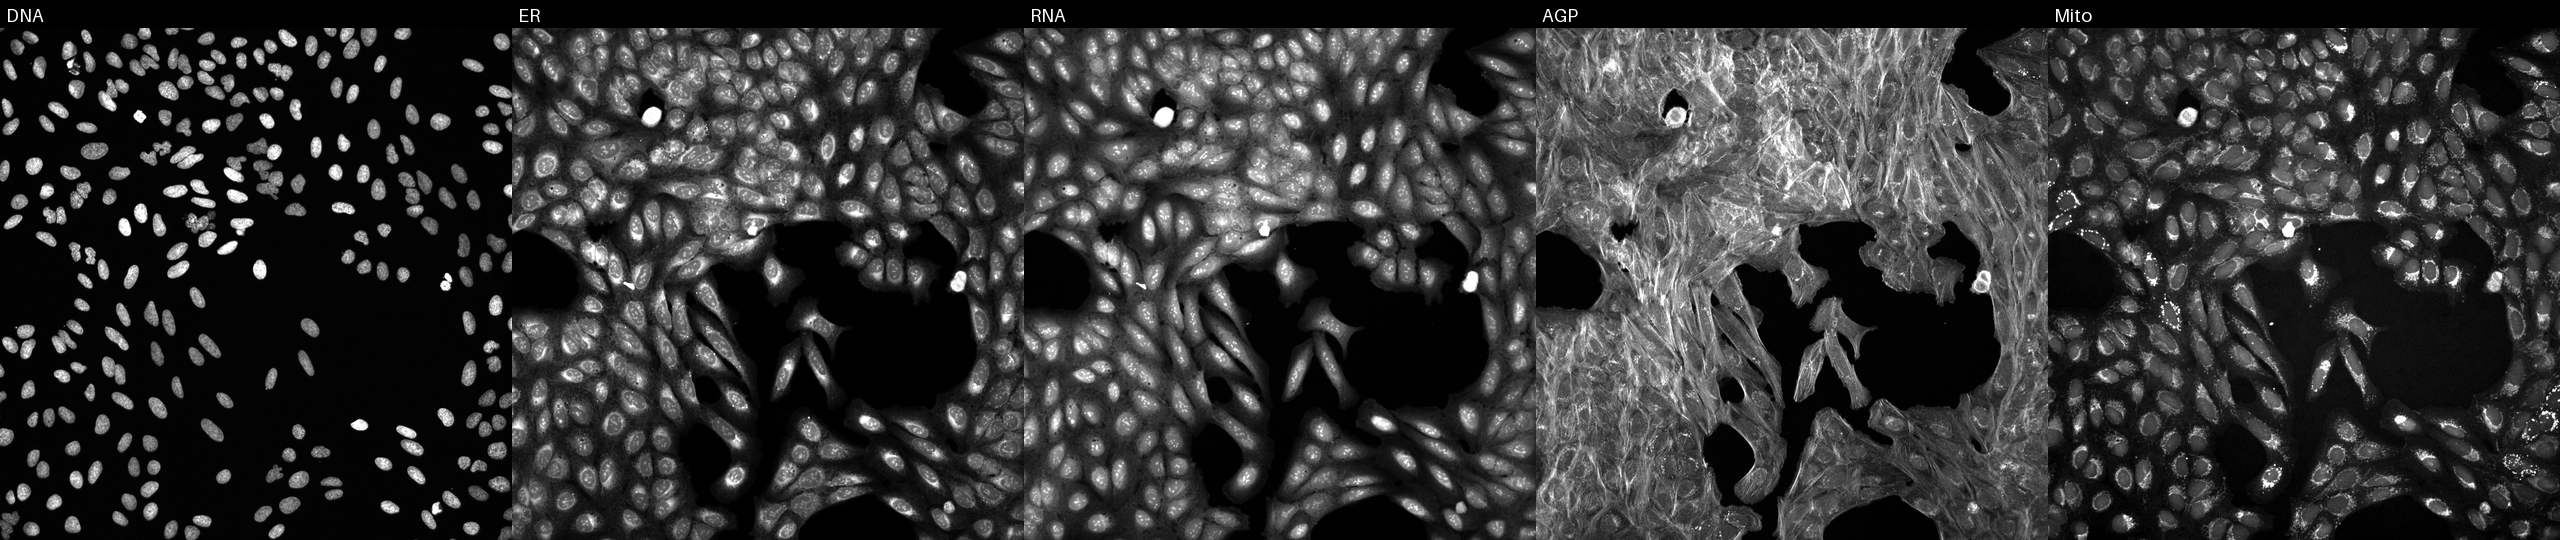
Five-channel Cell Painting image of U2OS cells treated with a small-molecule compound (InChIKey JBZFAQOORNEDHQ-UHFFFAOYSA-N) (JUMP id JCP2022_038791). From left to right: DNA (nuclei); ER (endoplasmic reticulum); RNA (nucleoli and cytoplasmic RNA); AGP (actin cytoskeleton, Golgi, and plasma membrane); Mito (mitochondria).